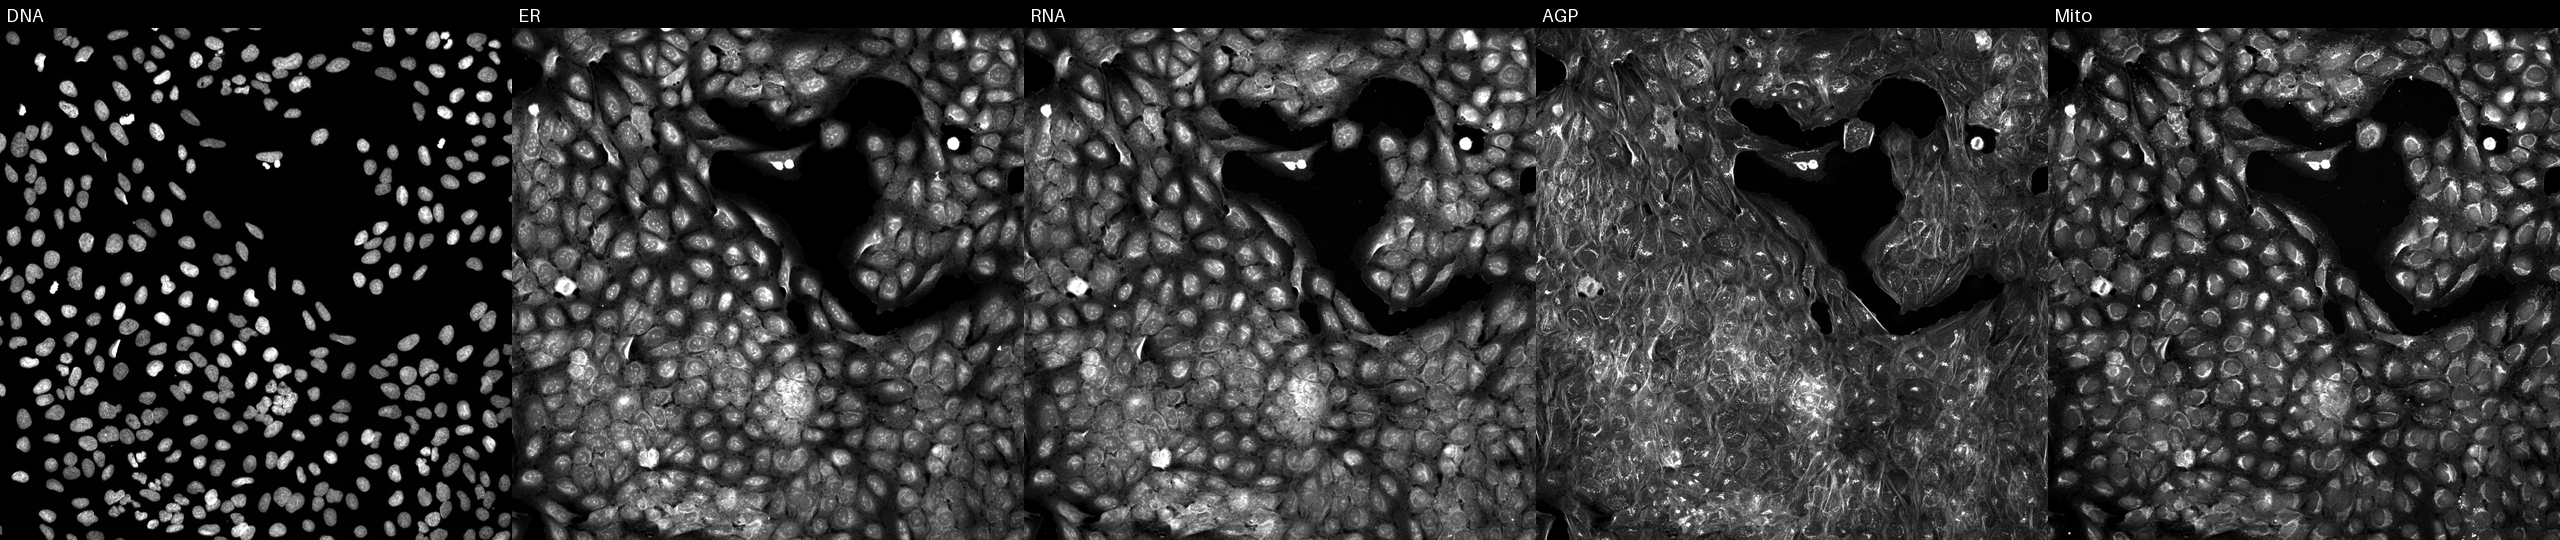
This image strip shows the five Cell Painting channels for a single field of U2OS cells exposed to a small-molecule compound (InChIKey VVBIBPBIYRNMGT-UHFFFAOYSA-N) [SMILES: Cc1cnc2c(S(=O)(=O)N3c4ccccc4CCC3C(=O)N3CCN(C)CC3)cccc2c1] (JUMP id JCP2022_096490). Panels show, left to right, DNA, ER, RNA, AGP, and Mito.